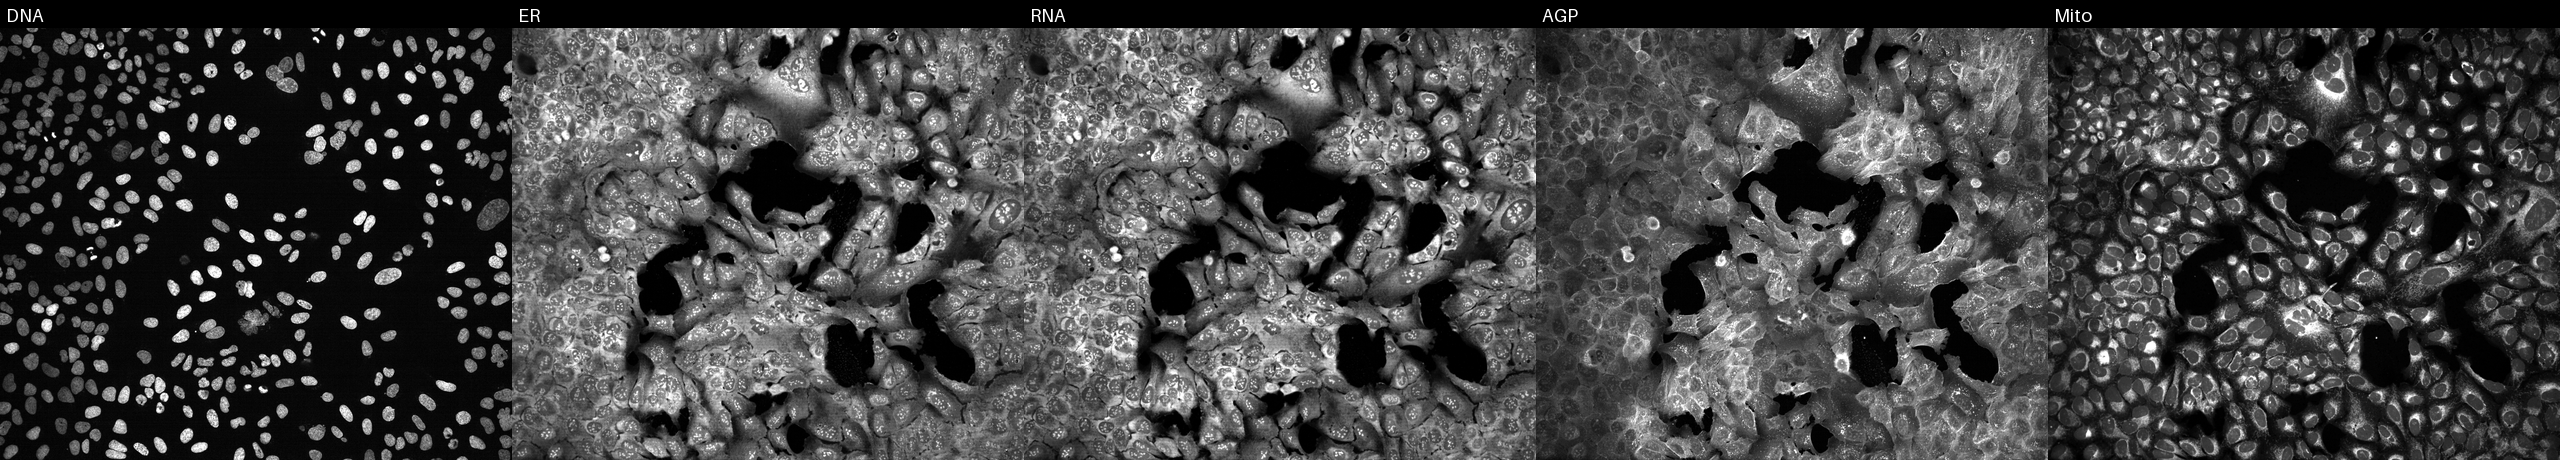
This image strip shows the five Cell Painting channels for a single field of U2OS cells with PRTN3 knocked out by CRISPR. The five panels, left to right, show DNA, ER, RNA, AGP, and Mito.